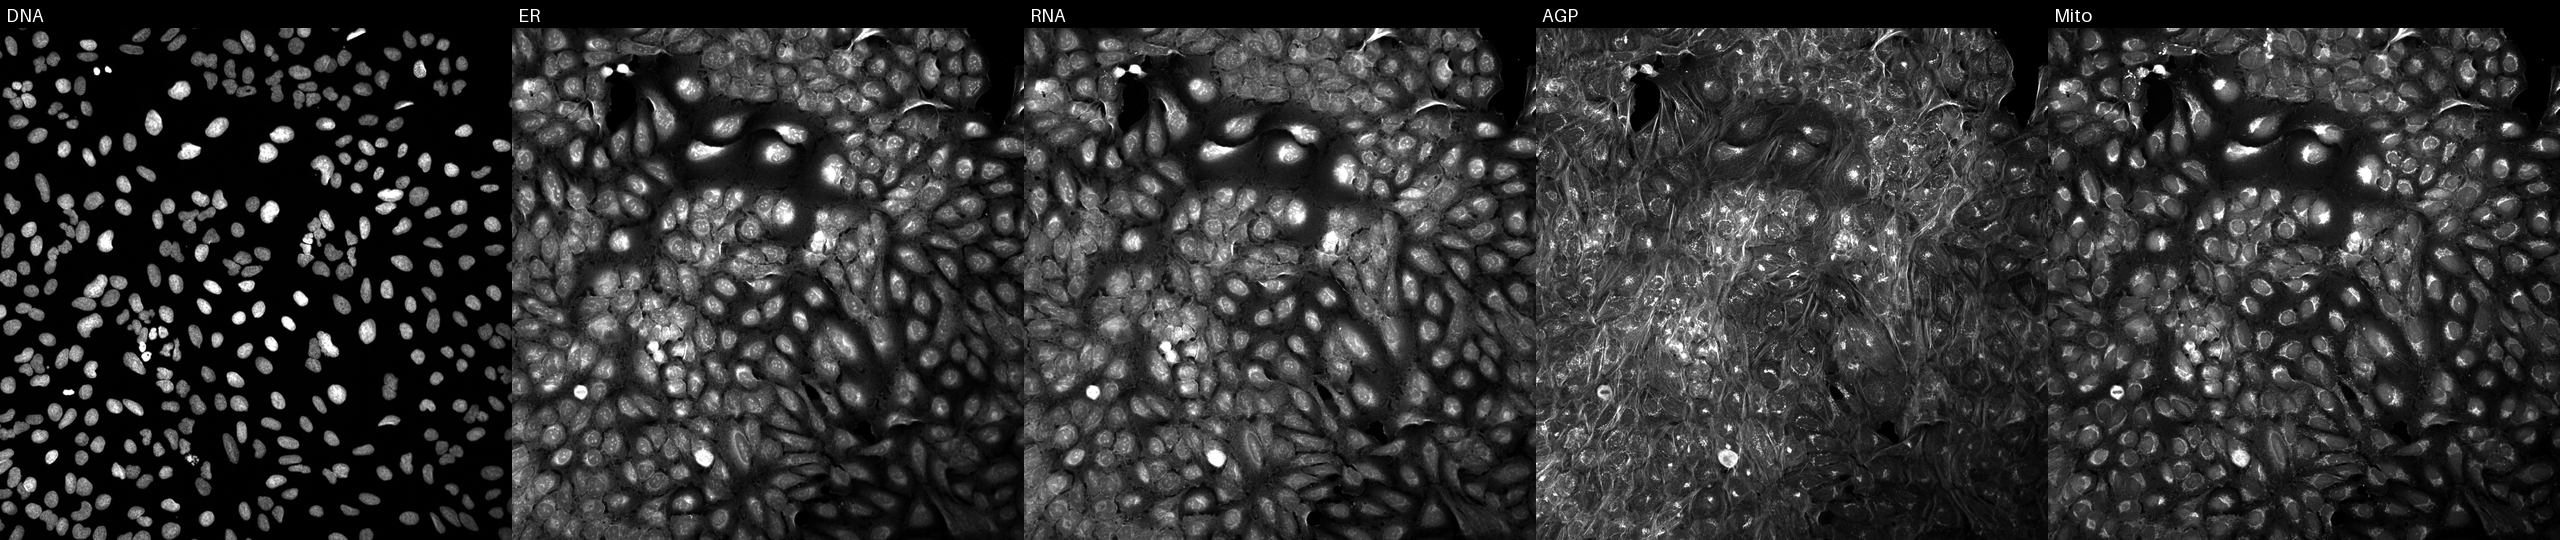
Channels (left→right): Hoechst 33342, concanavalin A, SYTO 14, phalloidin and WGA, MitoTracker. U2OS osteosarcoma cells perturbed with a small-molecule compound (InChIKey DCTJBXXGAWEQFV-UHFFFAOYSA-N) (JUMP id JCP2022_015096). Cell Painting assay, JUMP-CP dataset. Source 5, plate APTJUM106, well M21.